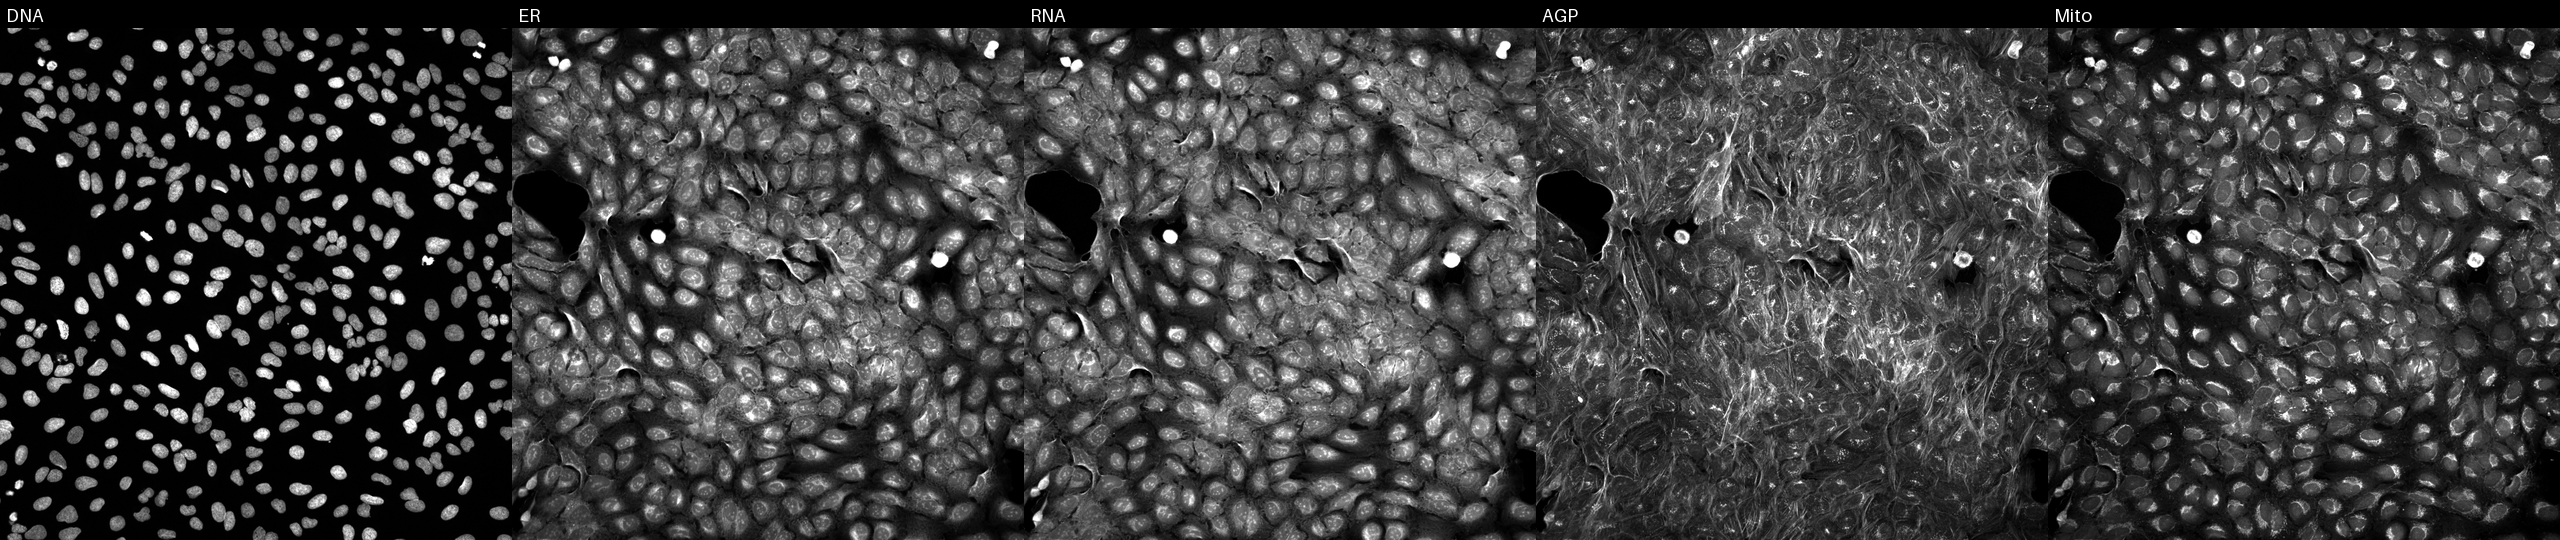
From left to right: Hoechst 33342, concanavalin A, SYTO 14, phalloidin and WGA, MitoTracker. U2OS osteosarcoma cells perturbed with a small-molecule compound (InChIKey UPWGQKDVAURUGE-UHFFFAOYSA-N) (JUMP id JCP2022_090768). Cell Painting assay, JUMP-CP dataset. Source 5, plate ACPJUM051, well P14.